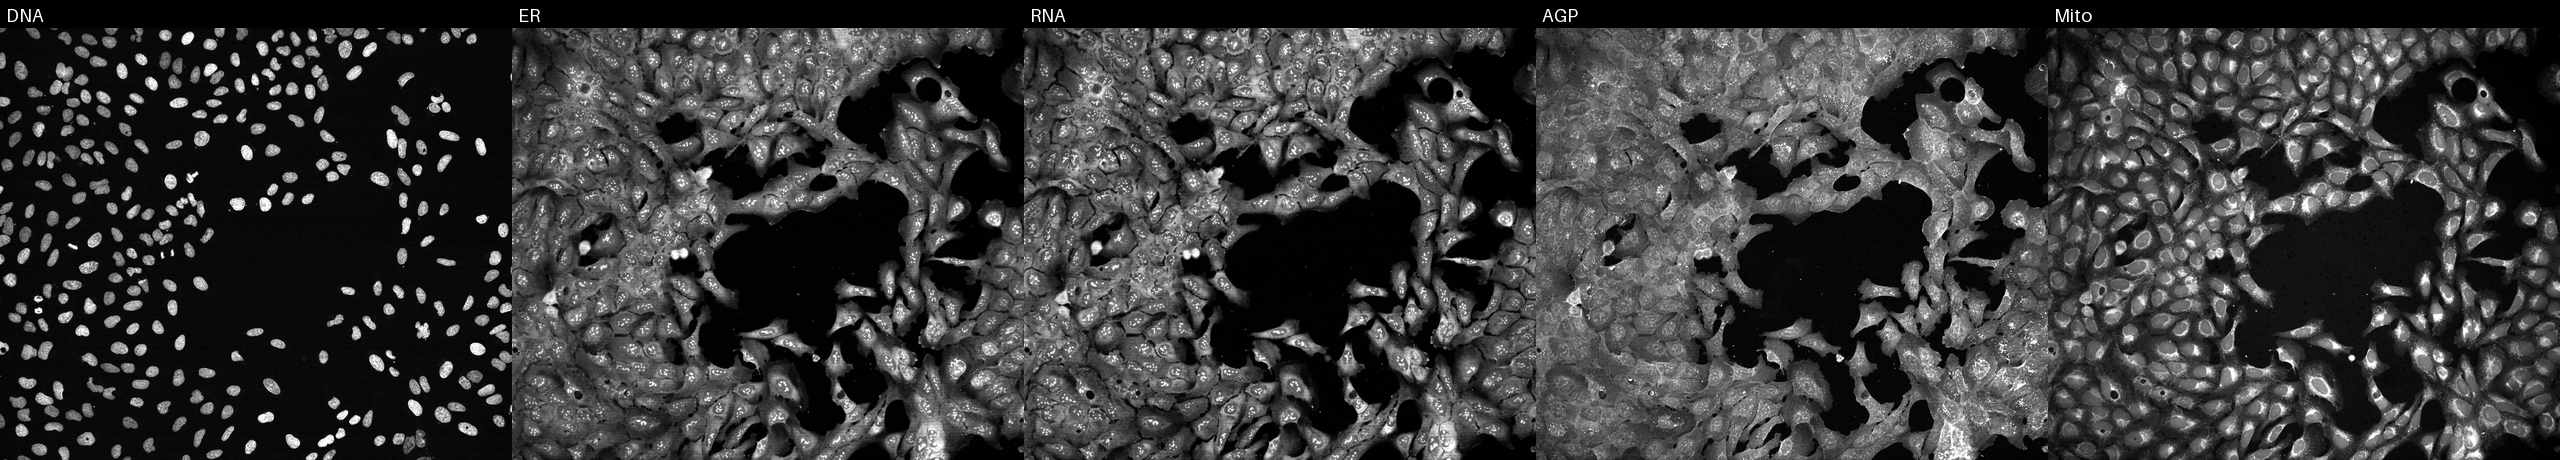
High-content fluorescence microscopy (Cell Painting). Cell line: U2OS. Perturbation: CRISPR-edited to disrupt VNN3 (JUMP id JCP2022_807659). The five panels, left to right, show DNA, ER, RNA, AGP, and Mito. Source 13, plate CP-CC9-R5-01, well J08.